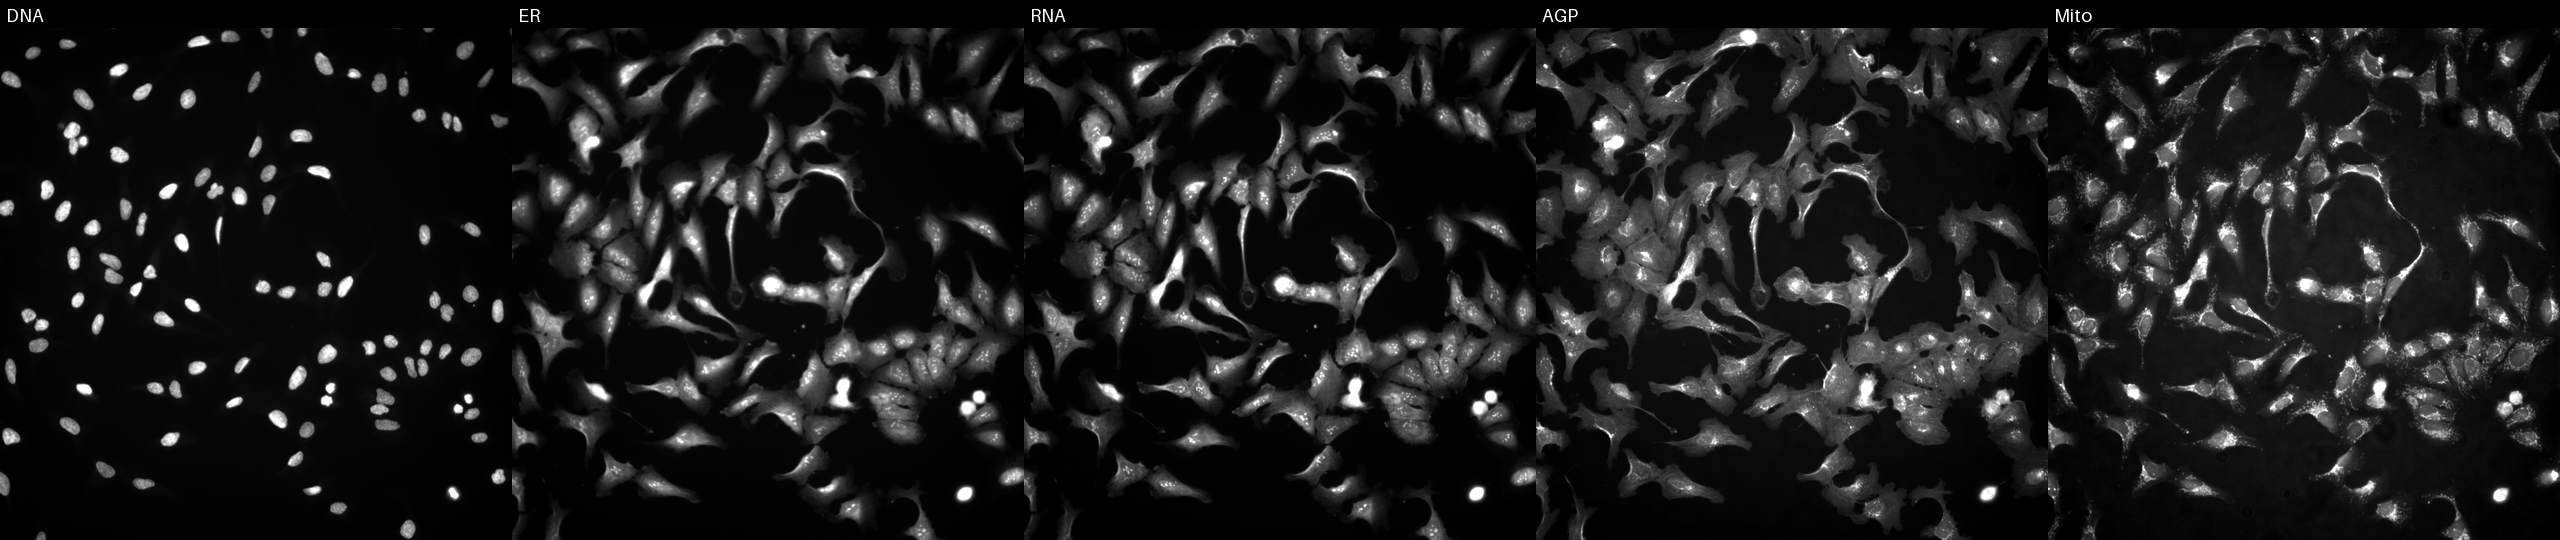
Five-channel Cell Painting image of U2OS cells with ARID5A overexpressed (ORF) (JUMP id JCP2022_910776). The five panels, left to right, show DNA (nuclei); ER (endoplasmic reticulum); RNA (nucleoli and cytoplasmic RNA); AGP (actin cytoskeleton, Golgi, and plasma membrane); Mito (mitochondria).